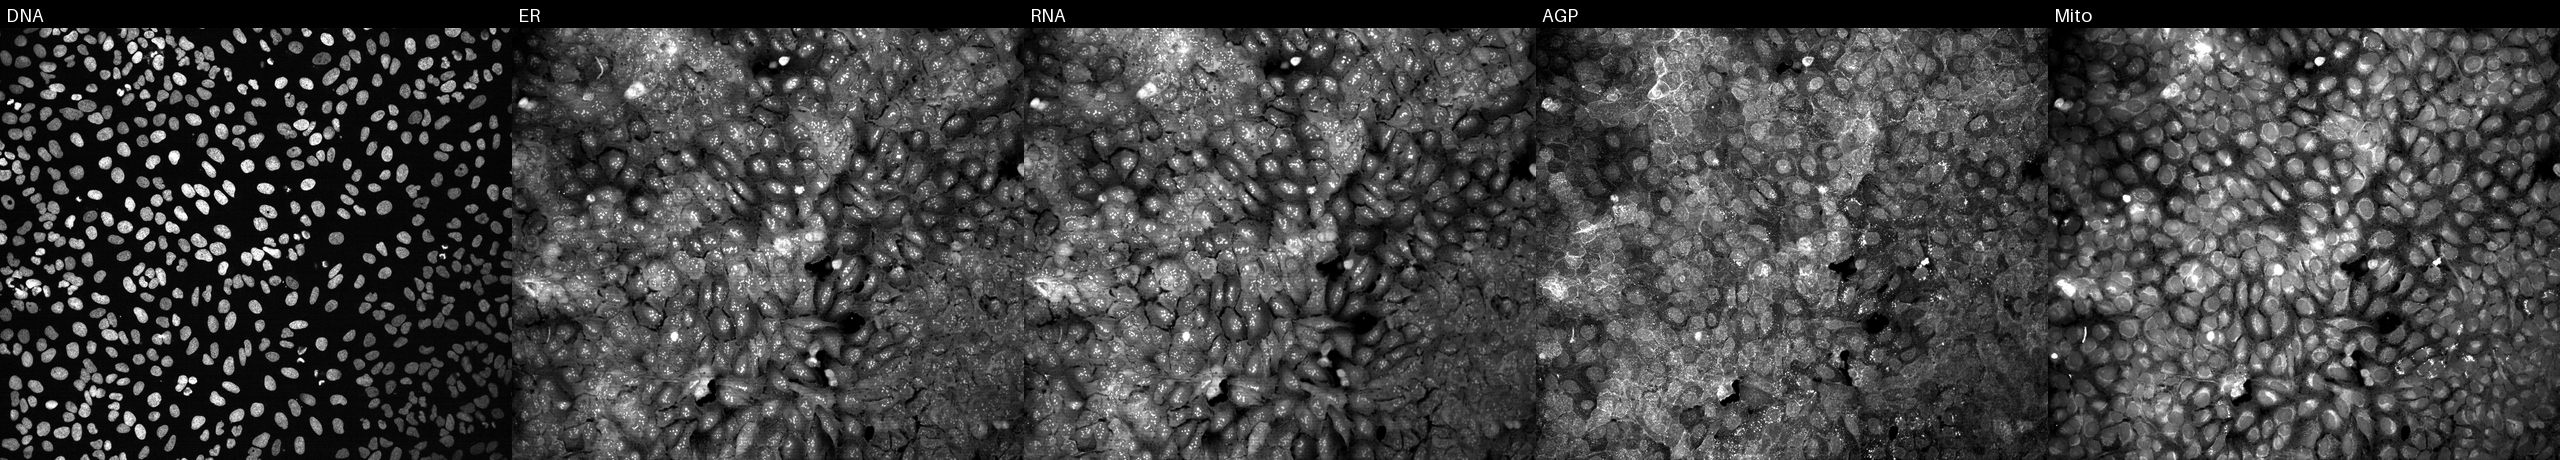
This image strip shows the five Cell Painting channels for a single field of U2OS cells exposed to DMSO alone as a negative control (JUMP id JCP2022_033924). The five panels, left to right, show Hoechst 33342, concanavalin A, SYTO 14, phalloidin and WGA, MitoTracker.